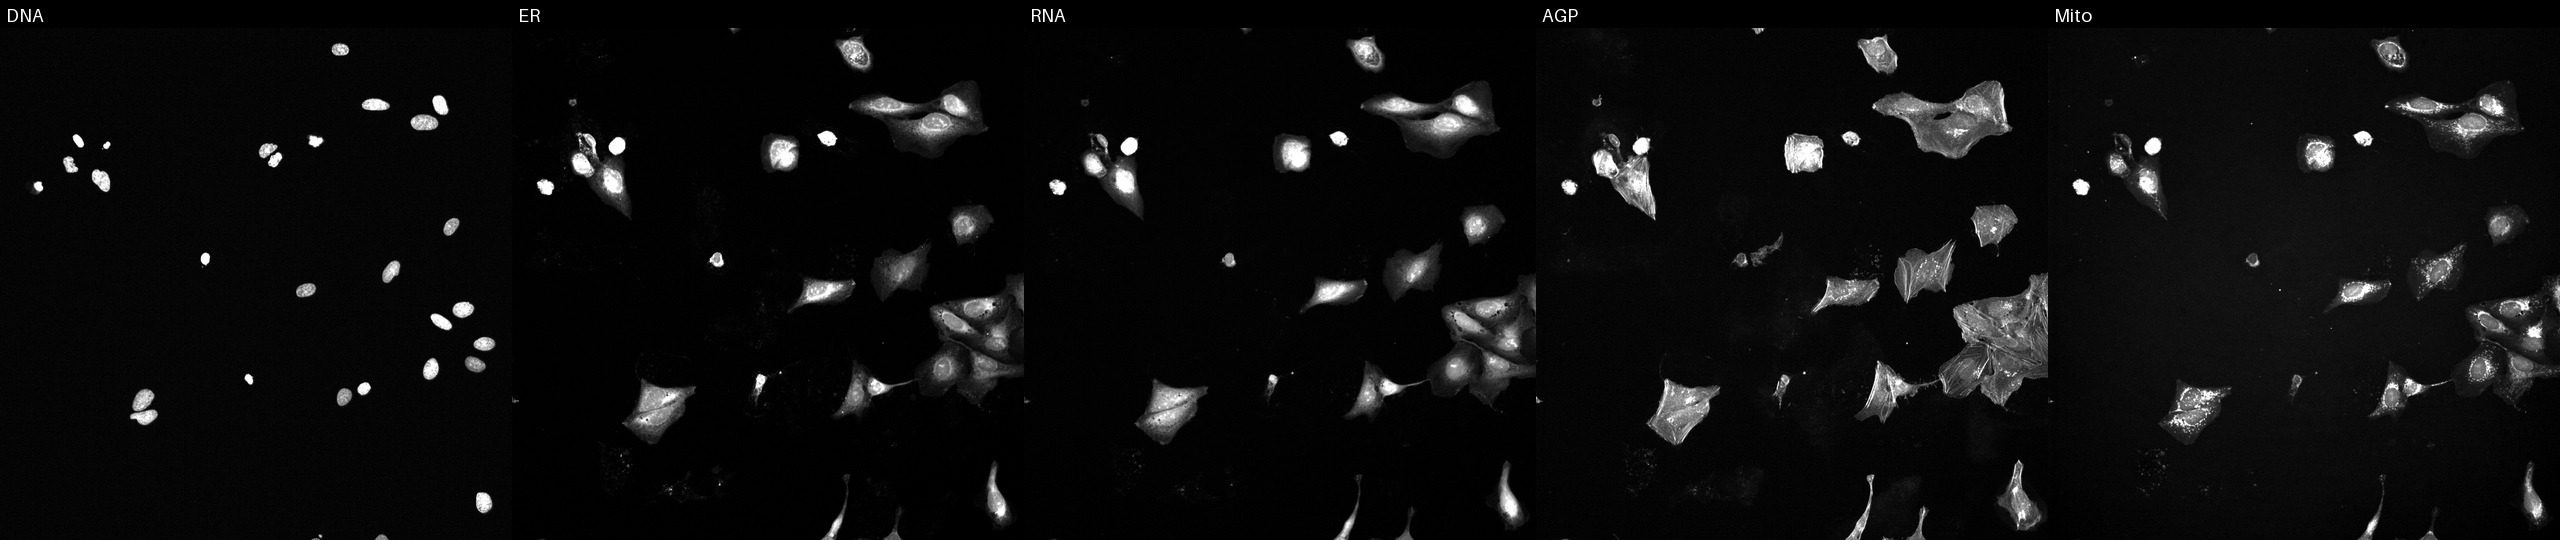
High-content fluorescence microscopy (Cell Painting). Cell line: U2OS. Perturbation: treated with a small-molecule compound (InChIKey AYCPARAPKDAOEN-UHFFFAOYSA-N) [SMILES: Cc1nc(=Nc2[nH]nc3c2CN(C(=O)NC(CN(C)C)c2ccccc2)C3(C)C)c2sccc2[nH]1]. From left to right: DNA (nuclei); ER (endoplasmic reticulum); RNA (nucleoli and cytoplasmic RNA); AGP (actin cytoskeleton, Golgi, and plasma membrane); Mito (mitochondria). Source 6, plate 110000294901, well M11.